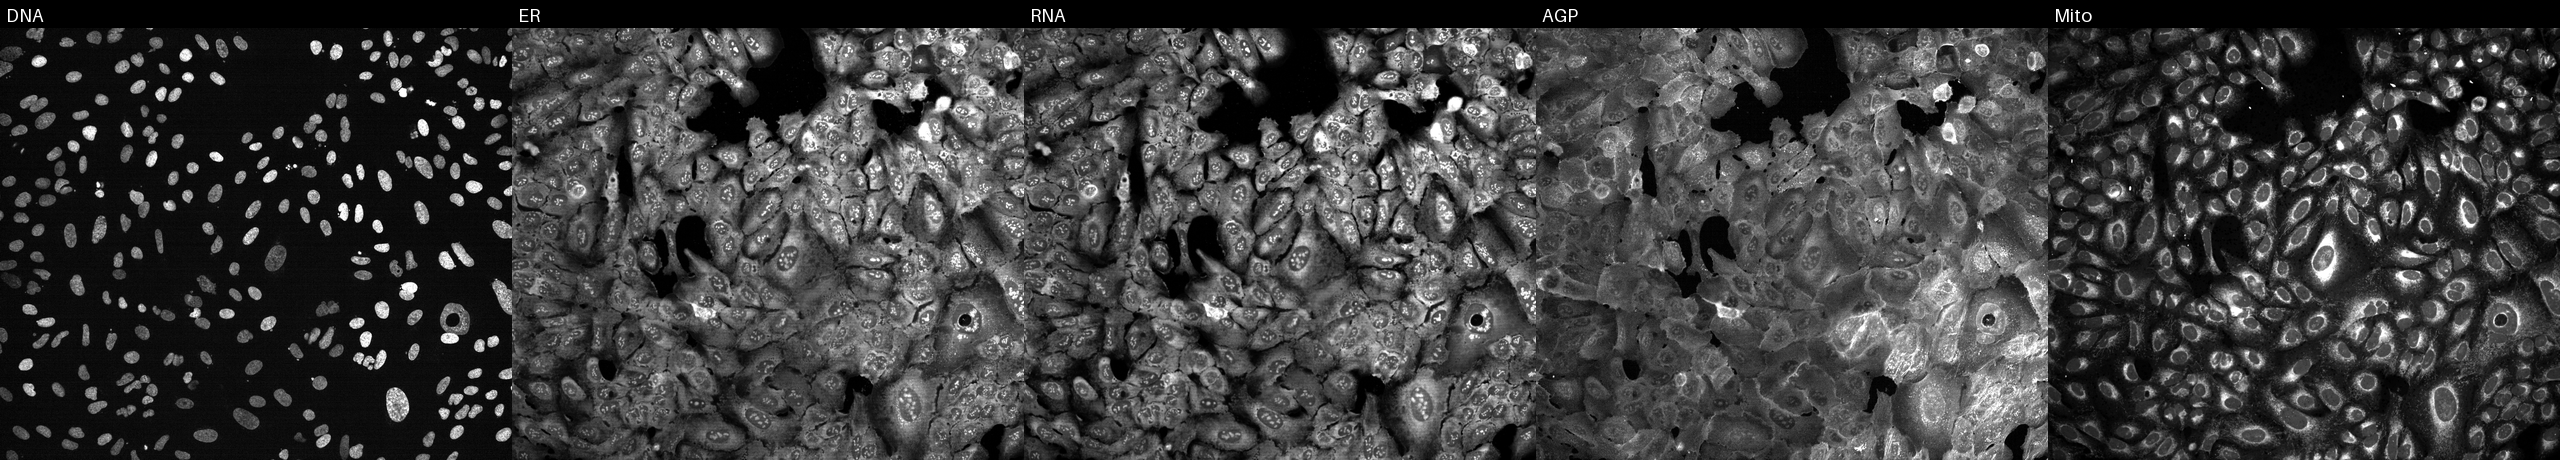
The five panels, left to right, show DNA (nuclei); ER (endoplasmic reticulum); RNA (nucleoli and cytoplasmic RNA); AGP (actin cytoskeleton, Golgi, and plasma membrane); Mito (mitochondria). U2OS osteosarcoma cells with HSP90AA1 knocked out by CRISPR. Cell Painting assay, JUMP-CP dataset. Source 13, plate CP-CC9-R2-02, well D04.